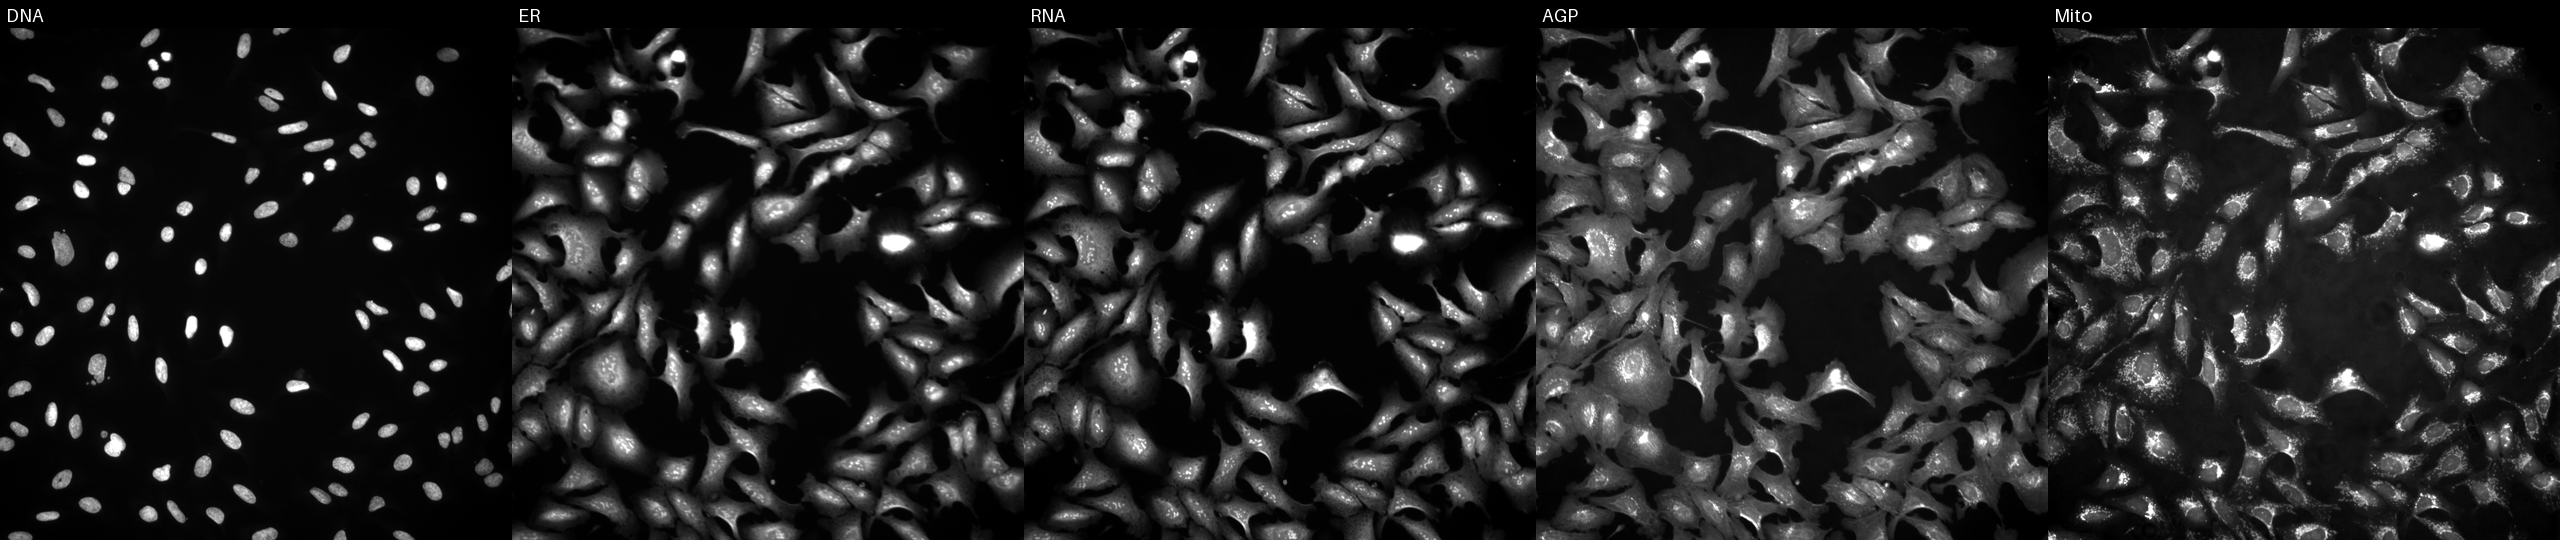
This image strip shows the five Cell Painting channels for a single field of U2OS cells overexpressing DUSP18 via ORF transduction (JUMP id JCP2022_912359). The five panels, left to right, show Hoechst 33342, concanavalin A, SYTO 14, phalloidin and WGA, MitoTracker.